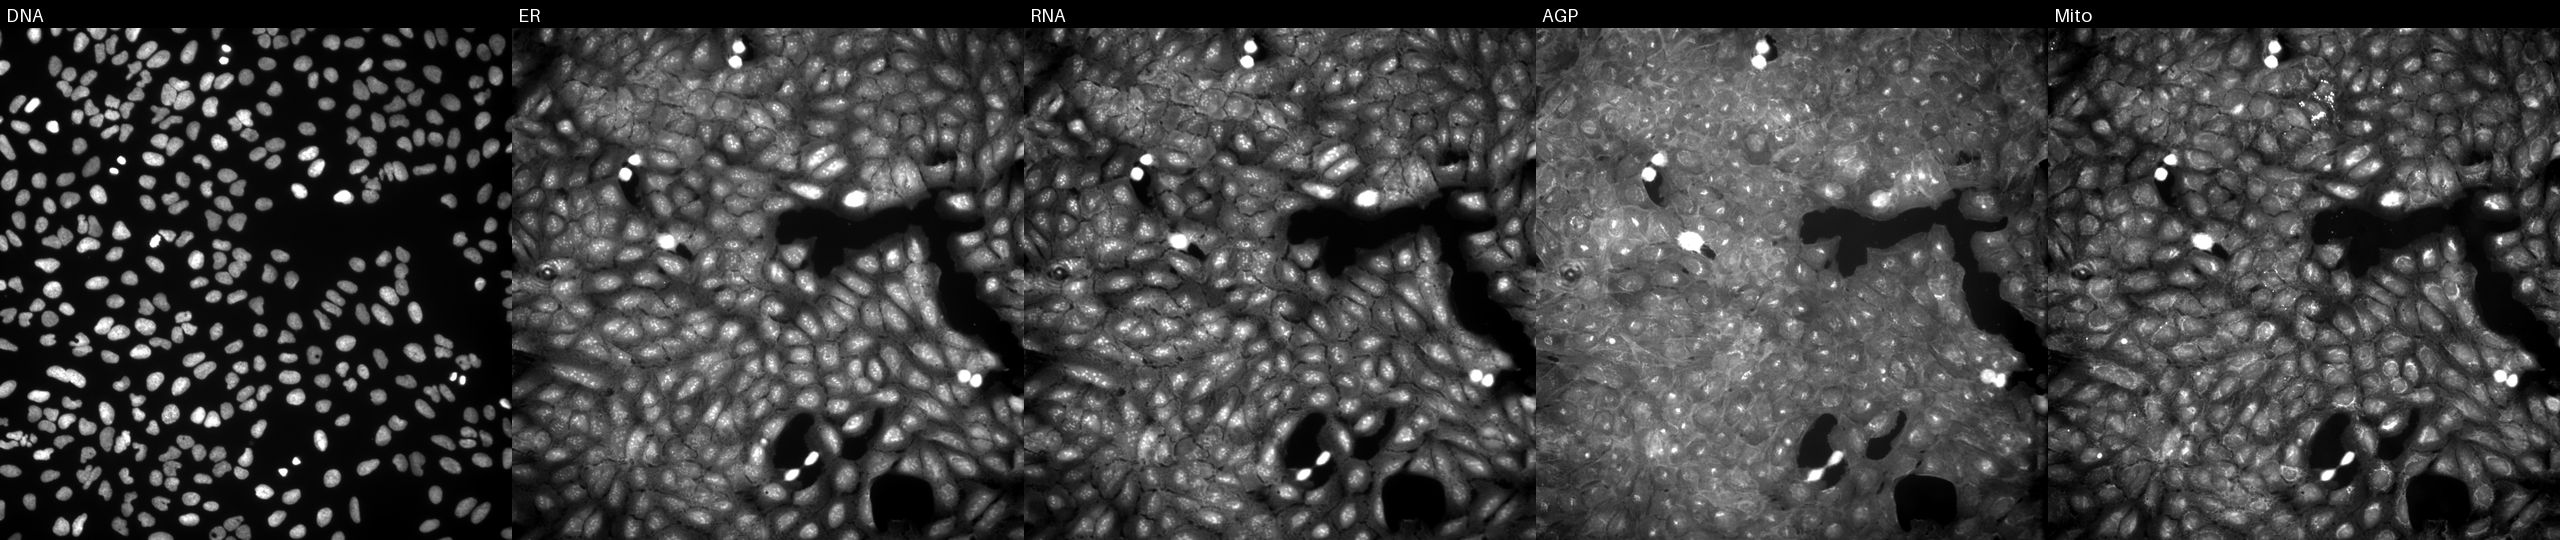
High-content fluorescence microscopy (Cell Painting). Cell line: U2OS. Perturbation: exposed to a small-molecule compound. Channels (left→right): DNA, ER, RNA, AGP, and Mito. Source 9, plate GR00003381, well G29.